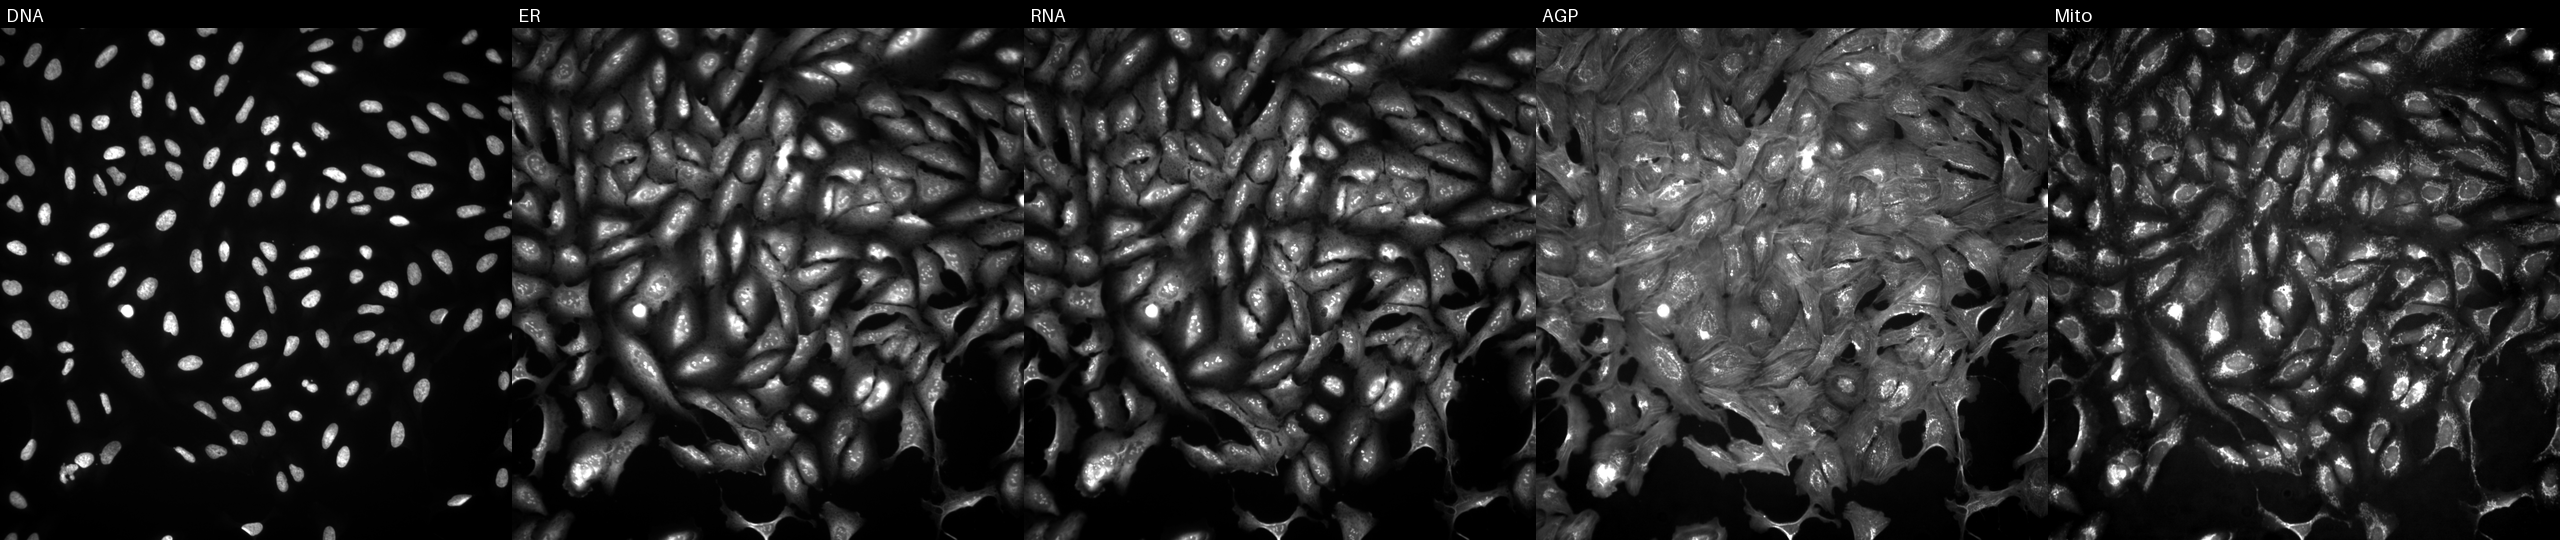
JUMP Cell Painting — ORF plate. U2OS cells with TBC1D3I overexpressed (ORF). Panels show, left to right, DNA, ER, RNA, AGP, and Mito.